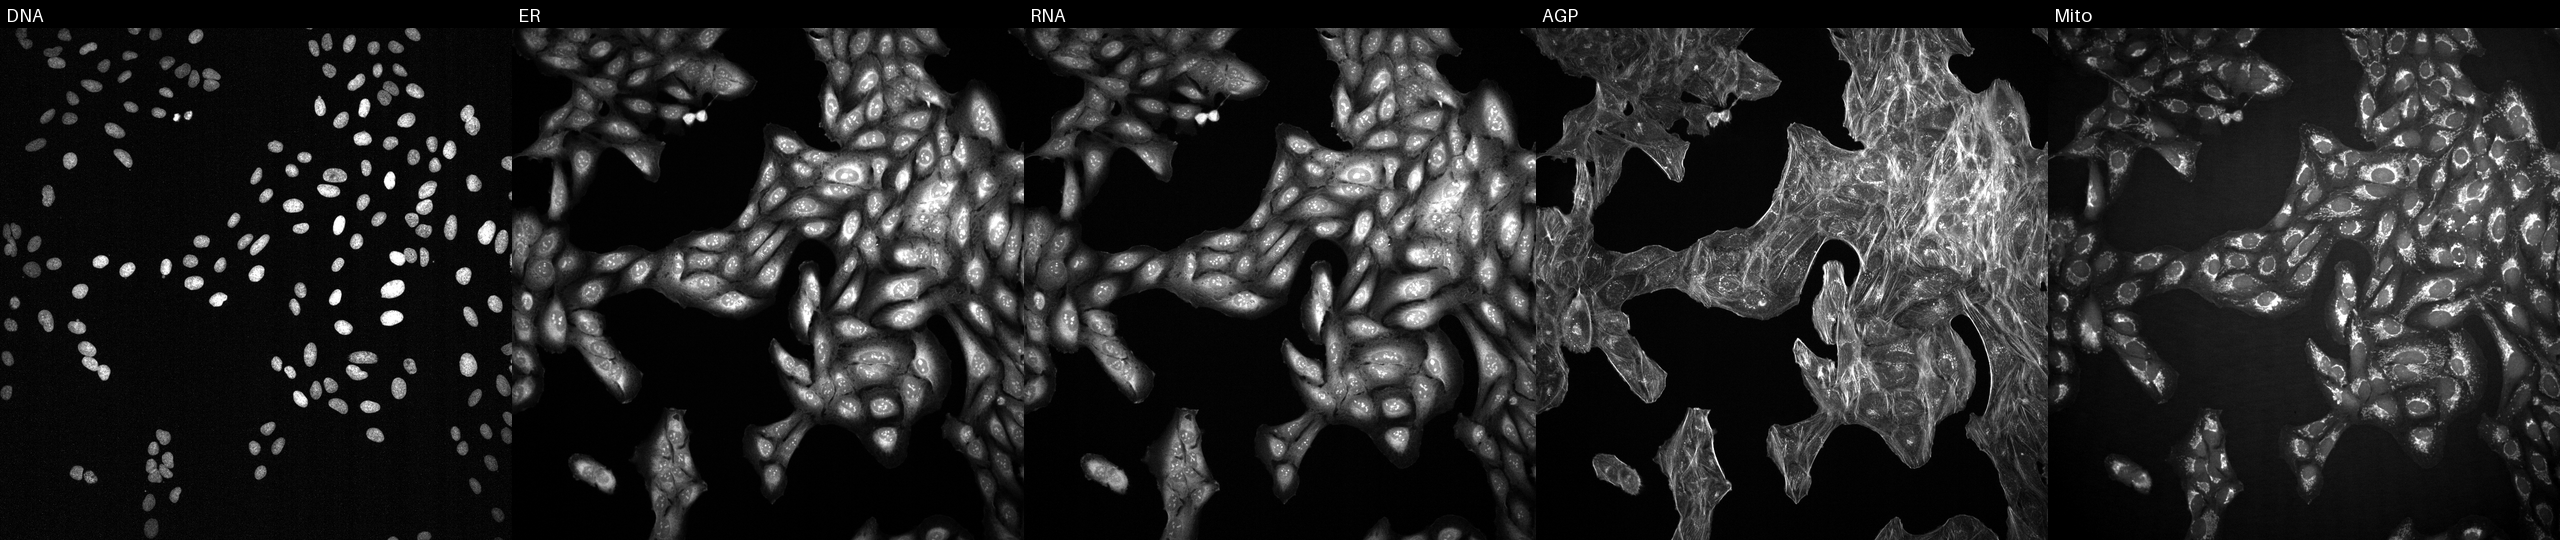
High-content fluorescence microscopy (Cell Painting). Cell line: U2OS. Perturbation: exposed to a small-molecule compound. Channels (left→right): DNA, ER, RNA, AGP, and Mito.